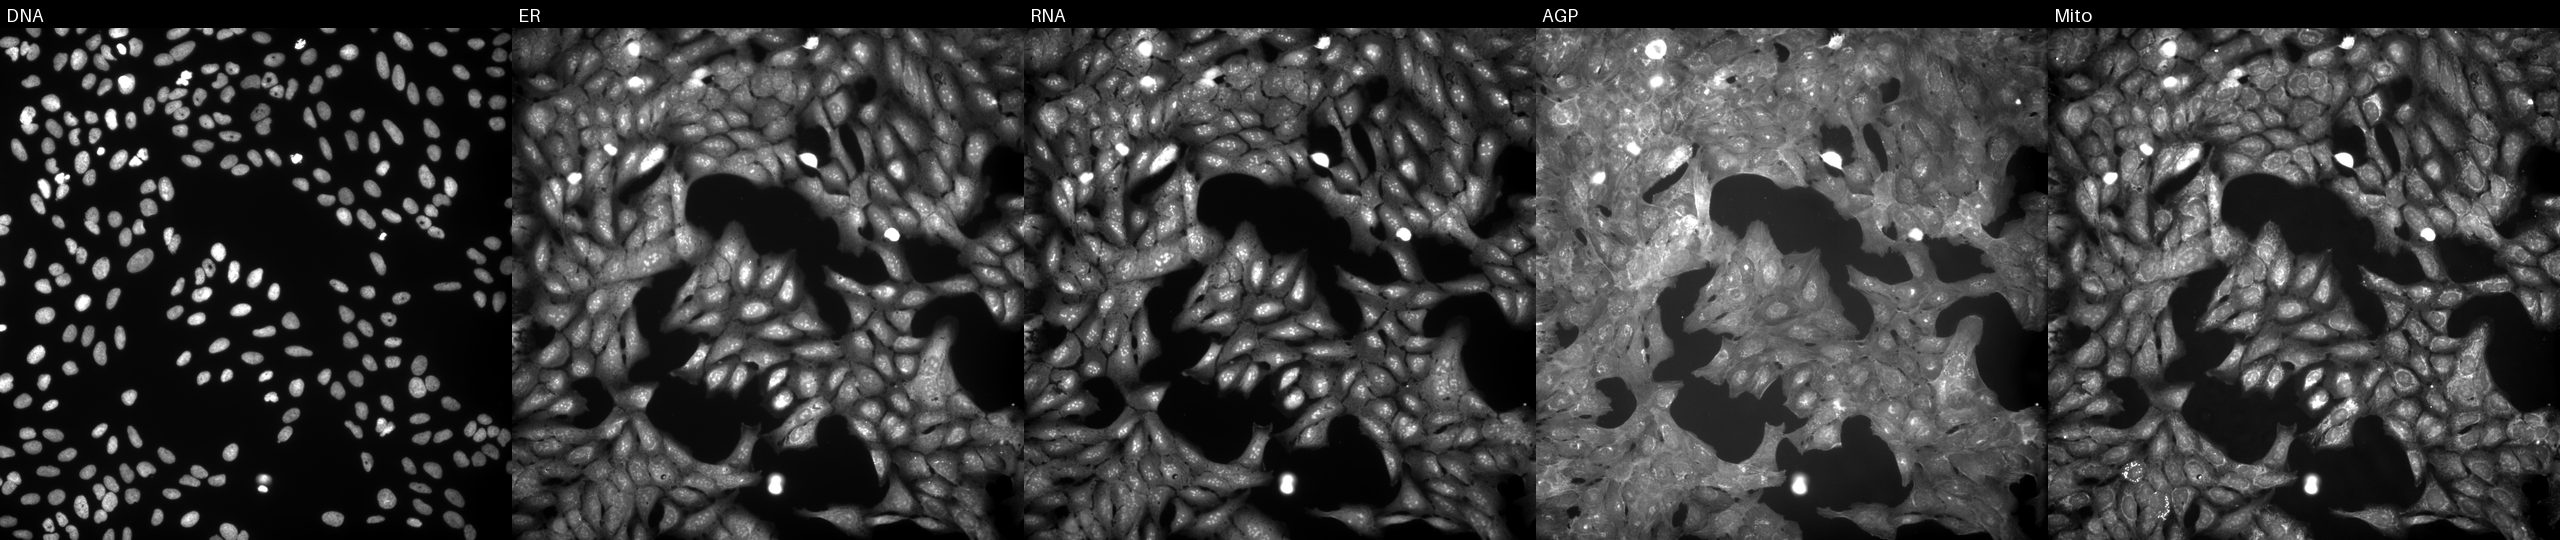
From left to right: DNA (nuclei); ER (endoplasmic reticulum); RNA (nucleoli and cytoplasmic RNA); AGP (actin cytoskeleton, Golgi, and plasma membrane); Mito (mitochondria). U2OS osteosarcoma cells treated with a small-molecule compound (InChIKey ZULBKXYQNMBEJG-UHFFFAOYSA-N) (JUMP id JCP2022_115742). Cell Painting assay, JUMP-CP dataset.